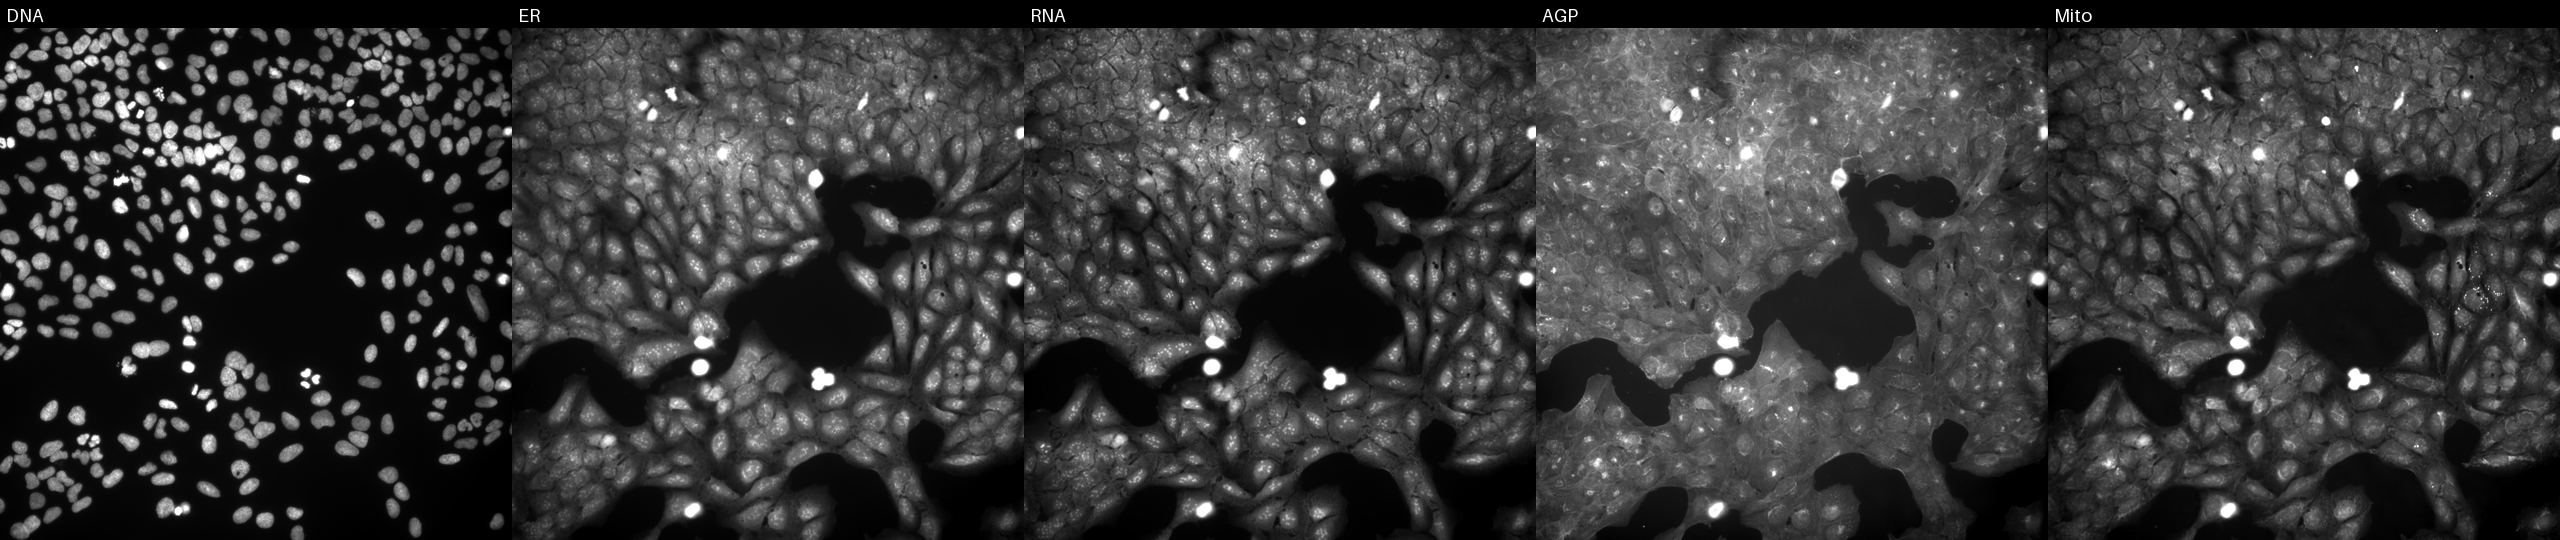
This image strip shows the five Cell Painting channels for a single field of U2OS cells exposed to a small-molecule compound (InChIKey KXTRDSKEGLBEJO-UHFFFAOYSA-N) (JUMP id JCP2022_047672). The five panels, left to right, show DNA (nuclei); ER (endoplasmic reticulum); RNA (nucleoli and cytoplasmic RNA); AGP (actin cytoskeleton, Golgi, and plasma membrane); Mito (mitochondria). Source 9, plate GR00003382, well G35.